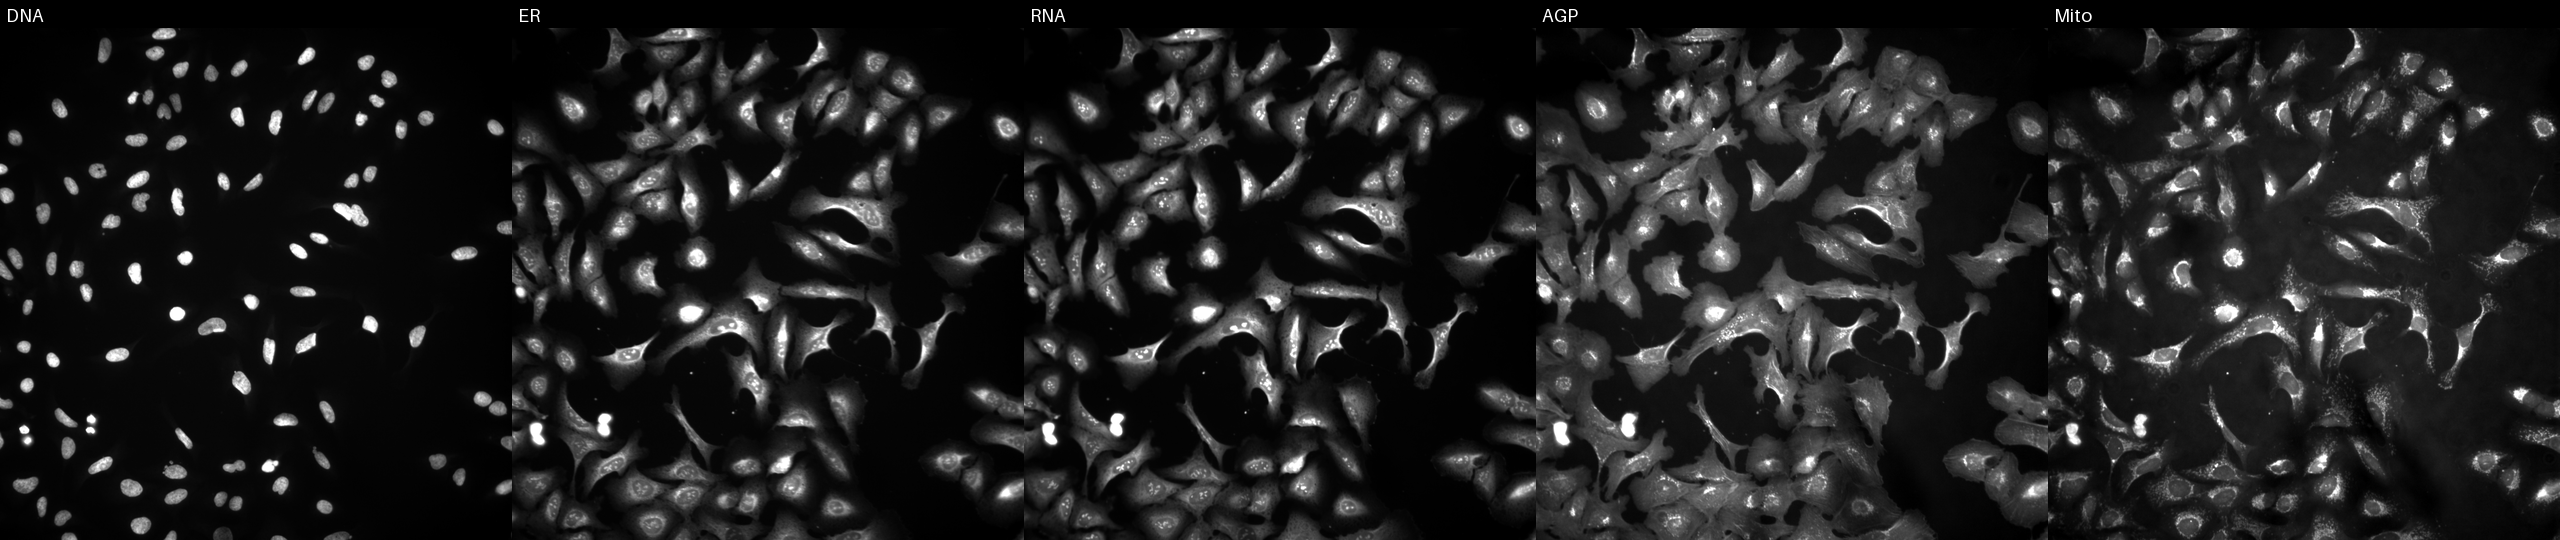
This image strip shows the five Cell Painting channels for a single field of U2OS cells overexpressing BIRC2 via ORF transduction. Panels show, left to right, Hoechst 33342, concanavalin A, SYTO 14, phalloidin and WGA, MitoTracker. Source 4, plate BR00121543, well M17.